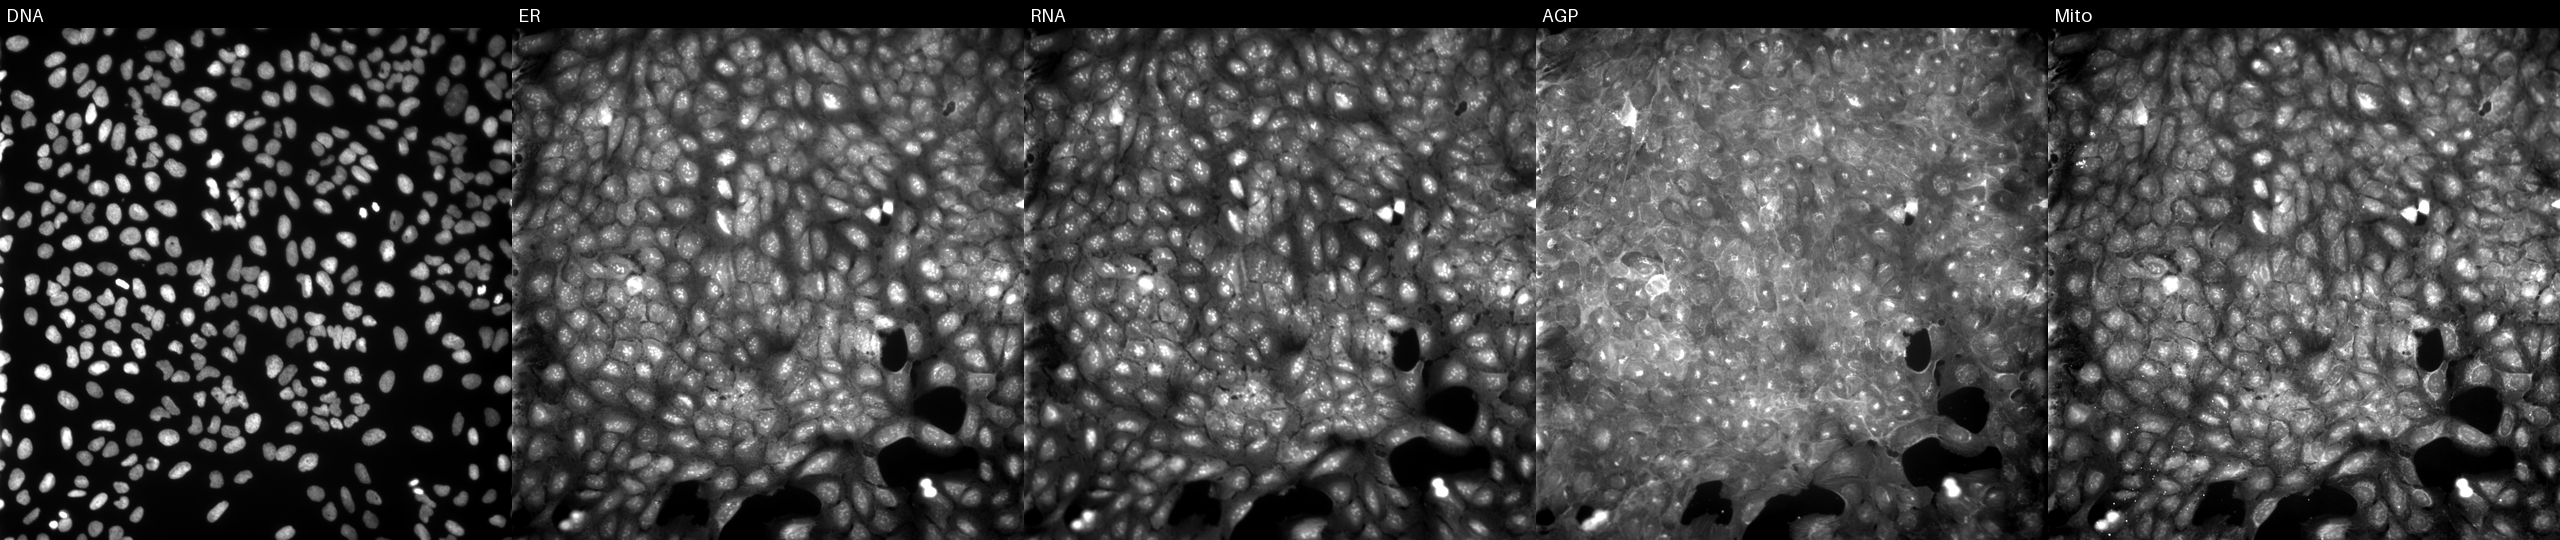
JUMP Cell Painting — COMPOUND plate. U2OS cells exposed to a small-molecule compound [SMILES: Cc1cc(=NC(=O)c2ccc3c(c2)C(=O)N(C2CCCCC2)C3=O)[nH]o1] (JUMP id JCP2022_041770). From left to right: DNA (nuclei); ER (endoplasmic reticulum); RNA (nucleoli and cytoplasmic RNA); AGP (actin cytoskeleton, Golgi, and plasma membrane); Mito (mitochondria). Source 9, plate GR00003381, well X13.